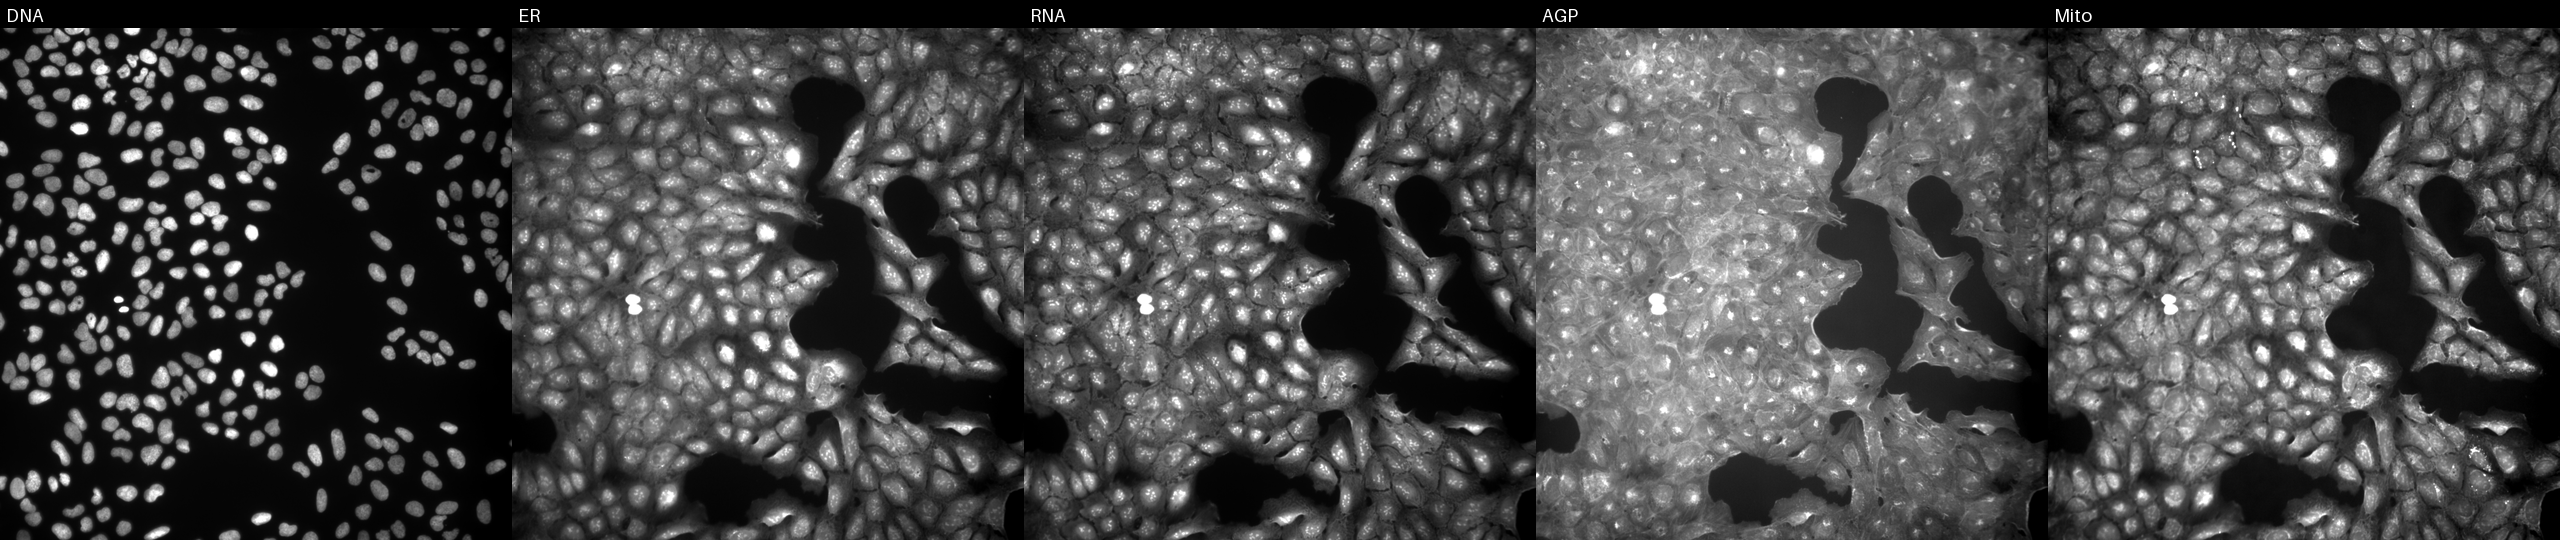
U2OS cells, Cell Painting assay, exposed to a small-molecule compound (InChIKey IQLLVBHAZRHUHM-UHFFFAOYSA-N). From left to right: Hoechst 33342, concanavalin A, SYTO 14, phalloidin and WGA, MitoTracker. Each panel is percentile-stretched 16-bit fluorescence.